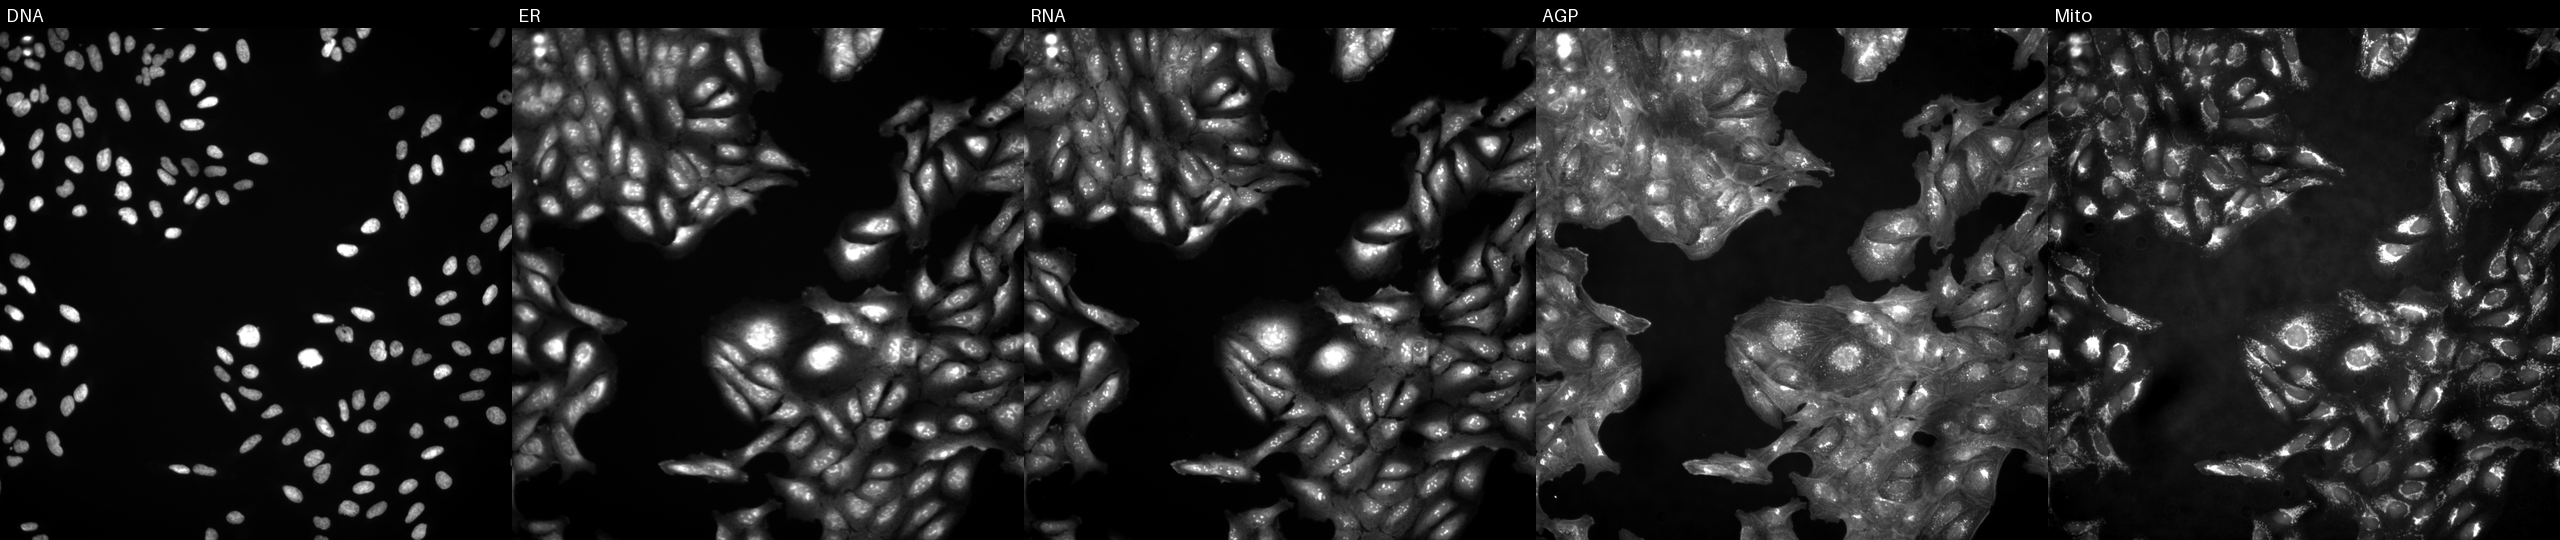
Five-channel Cell Painting image of U2OS cells in an empty control well (no perturbation). The five panels, left to right, show Hoechst 33342, concanavalin A, SYTO 14, phalloidin and WGA, MitoTracker.